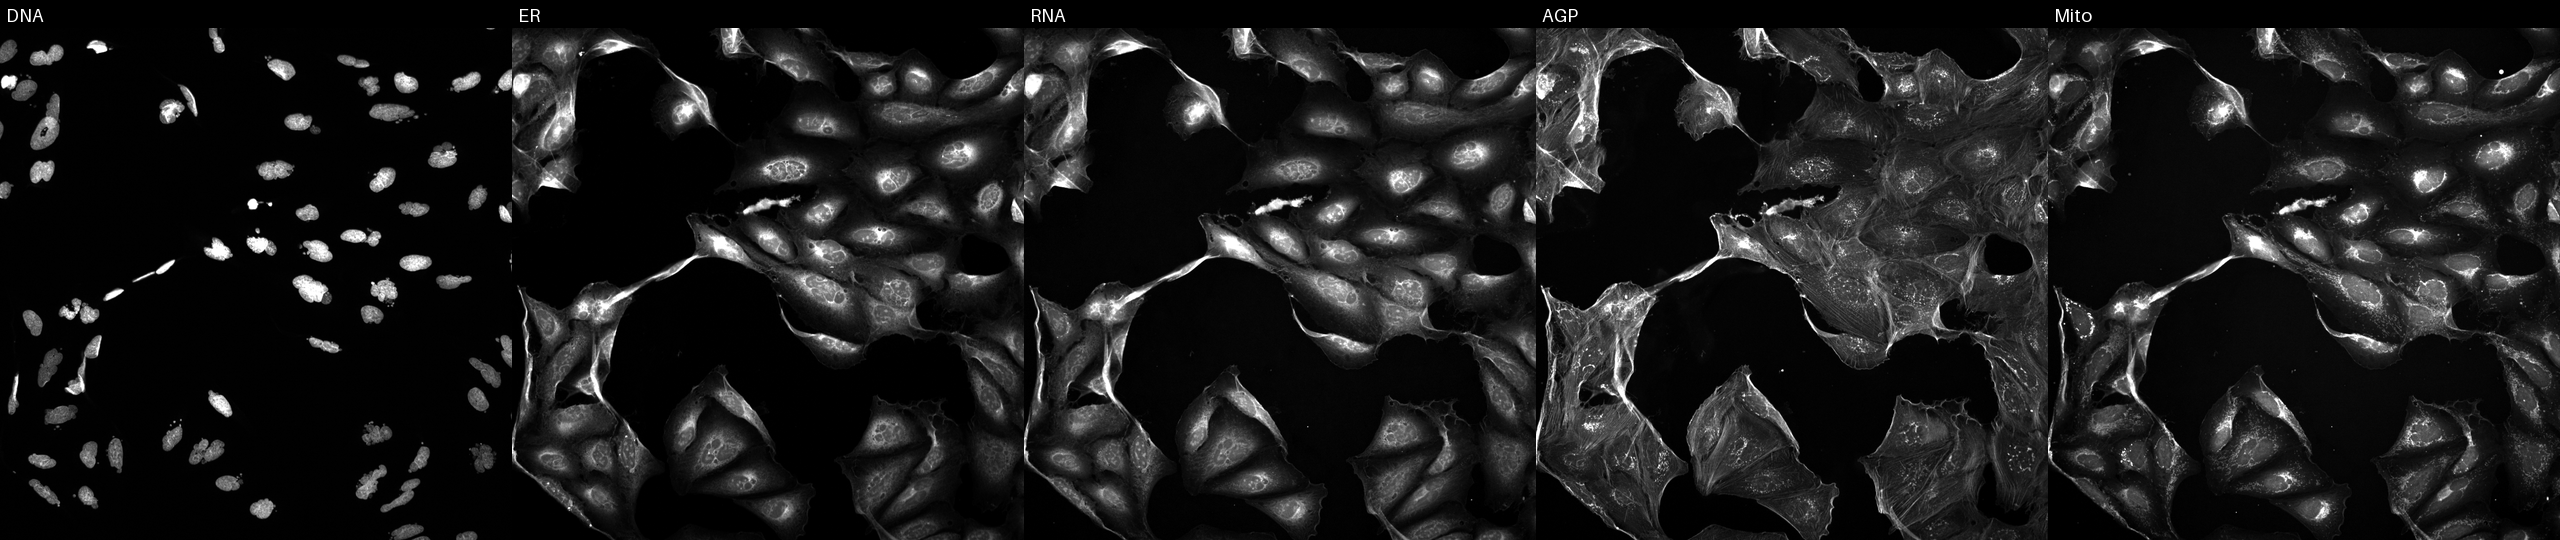
This image strip shows the five Cell Painting channels for a single field of U2OS cells exposed to a small-molecule compound. From left to right: DNA, ER, RNA, AGP, and Mito. Source 5, plate ACPJUM051, well J14.